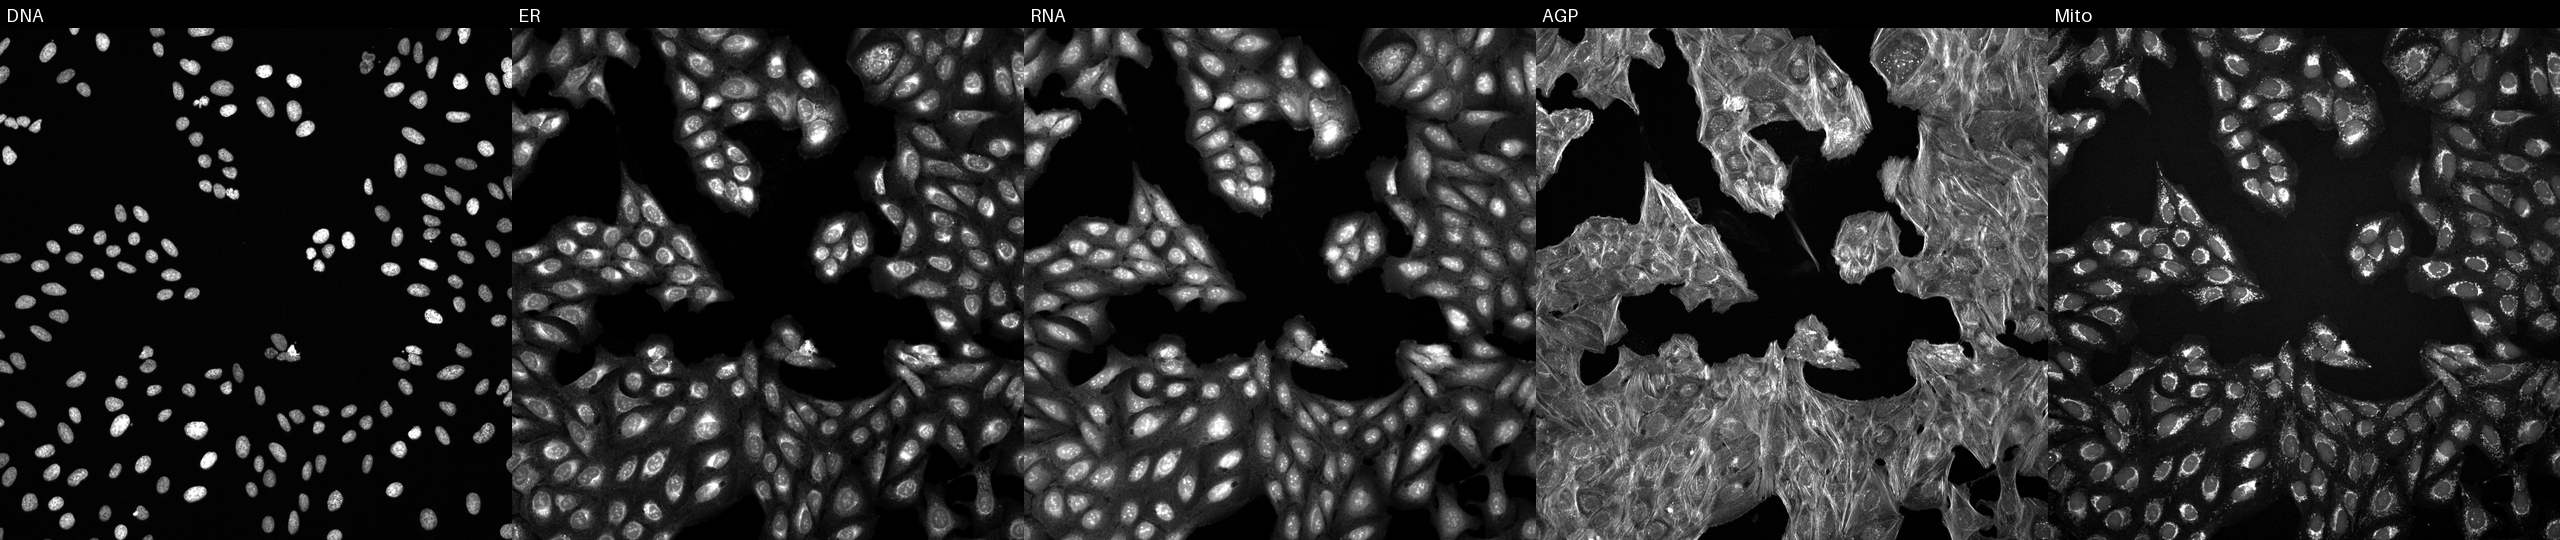
Five-channel Cell Painting image of U2OS cells exposed to a small-molecule compound (InChIKey APQIVKLWLHXSLW-UHFFFAOYSA-N). Channels (left→right): DNA (nuclei); ER (endoplasmic reticulum); RNA (nucleoli and cytoplasmic RNA); AGP (actin cytoskeleton, Golgi, and plasma membrane); Mito (mitochondria). Source 6, plate 110000293083, well F16.